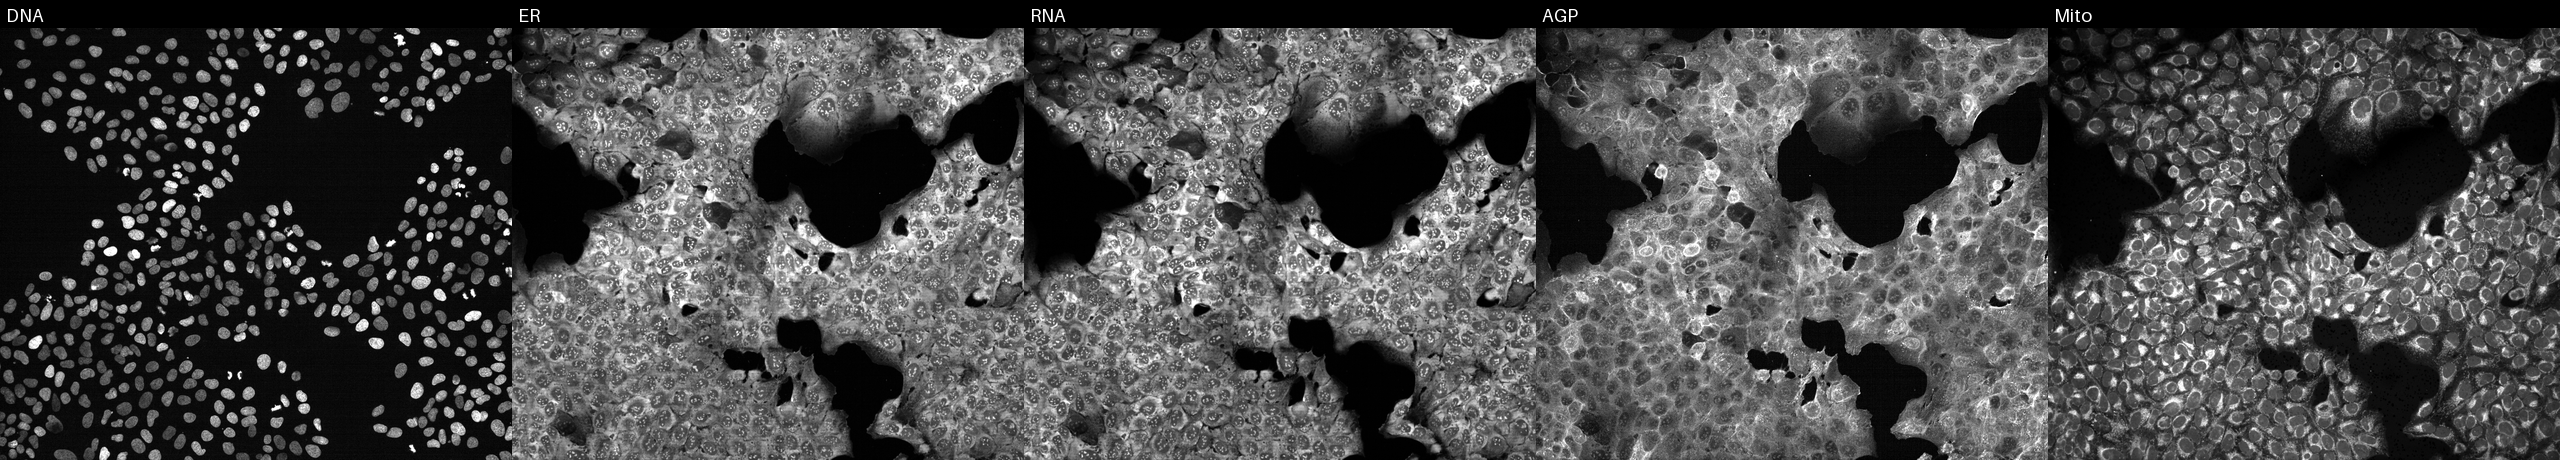
High-content fluorescence microscopy (Cell Painting). Cell line: U2OS. Perturbation: exposed to the positive-control compound LY2109761. Panels show, left to right, Hoechst 33342, concanavalin A, SYTO 14, phalloidin and WGA, MitoTracker.